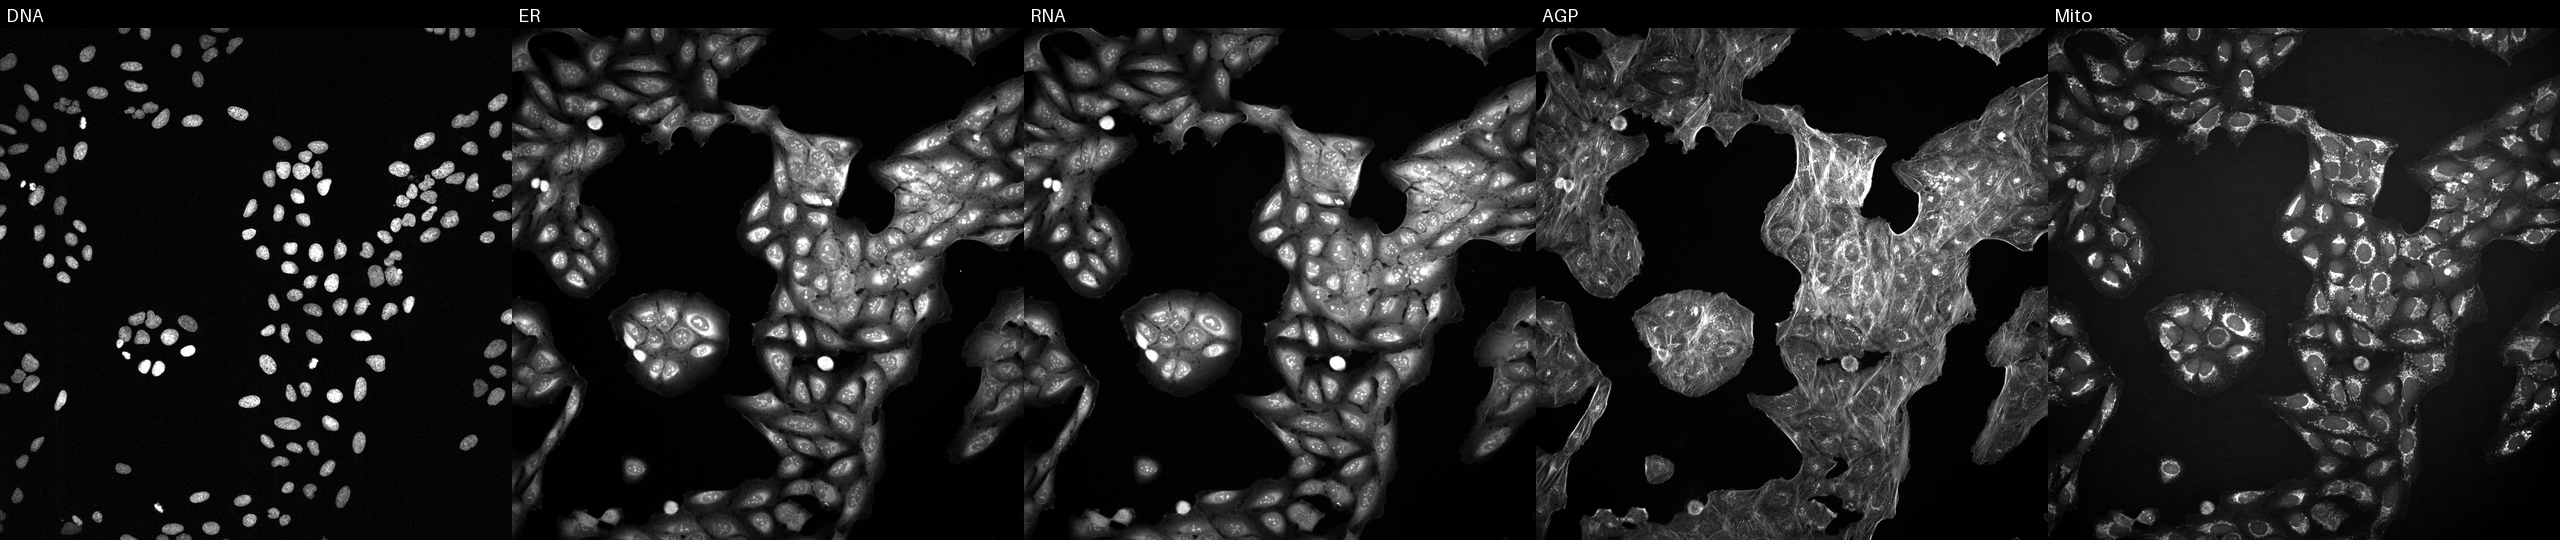
High-content fluorescence microscopy (Cell Painting). Cell line: U2OS. Perturbation: treated with DMSO vehicle only (negative control) (JUMP id JCP2022_033924). Channels (left→right): Hoechst 33342, concanavalin A, SYTO 14, phalloidin and WGA, MitoTracker.